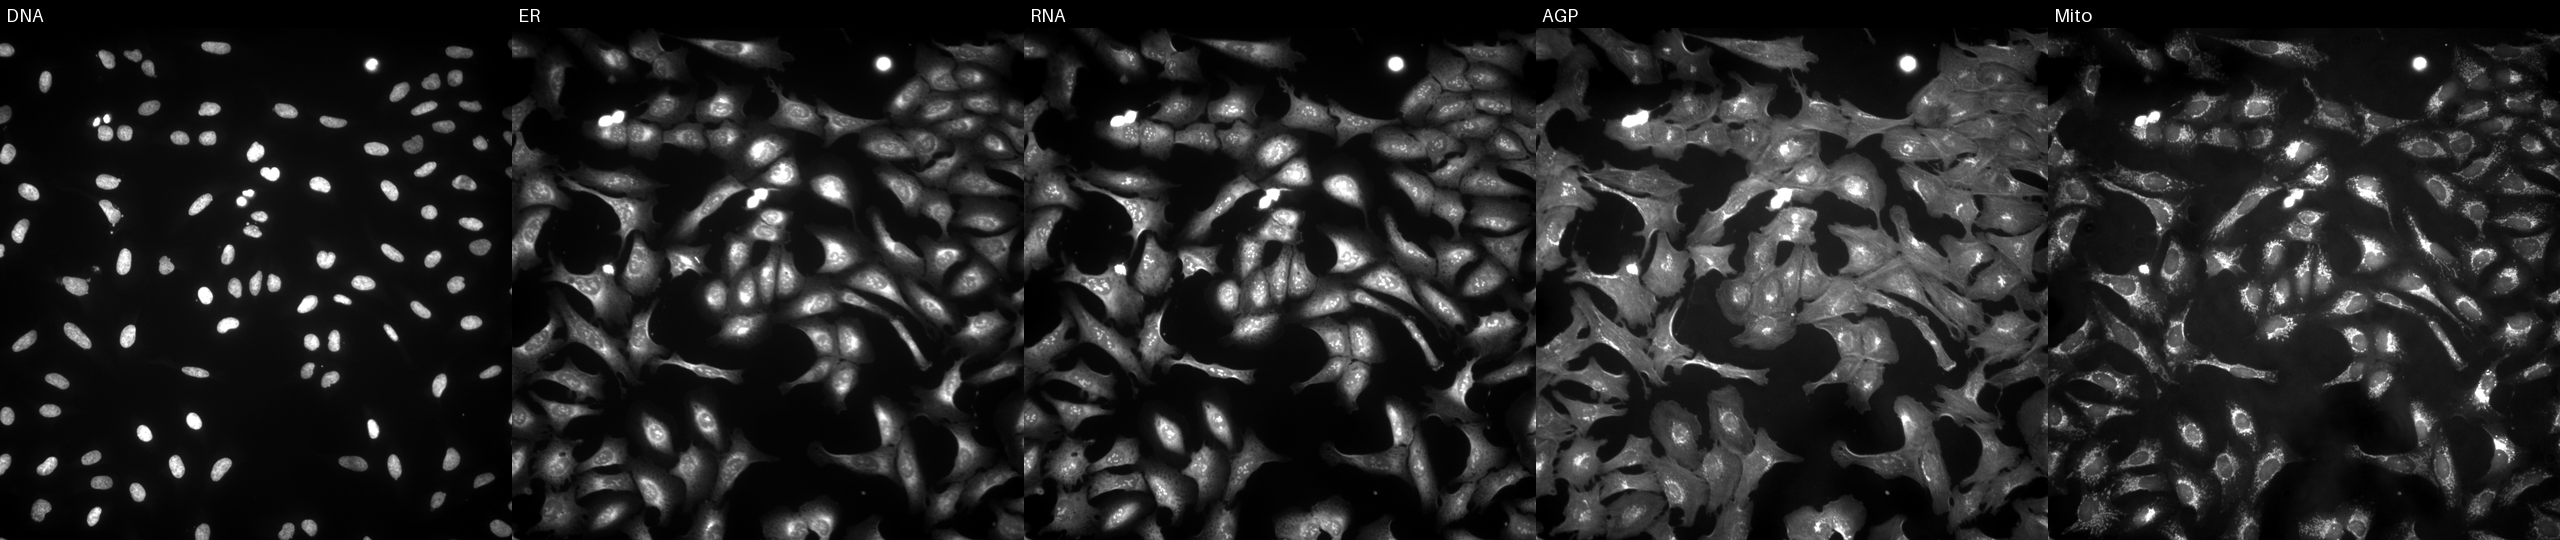
JUMP Cell Painting — ORF plate. U2OS cells transduced with an ORF construct for MTERF3. The five panels, left to right, show Hoechst 33342, concanavalin A, SYTO 14, phalloidin and WGA, MitoTracker.